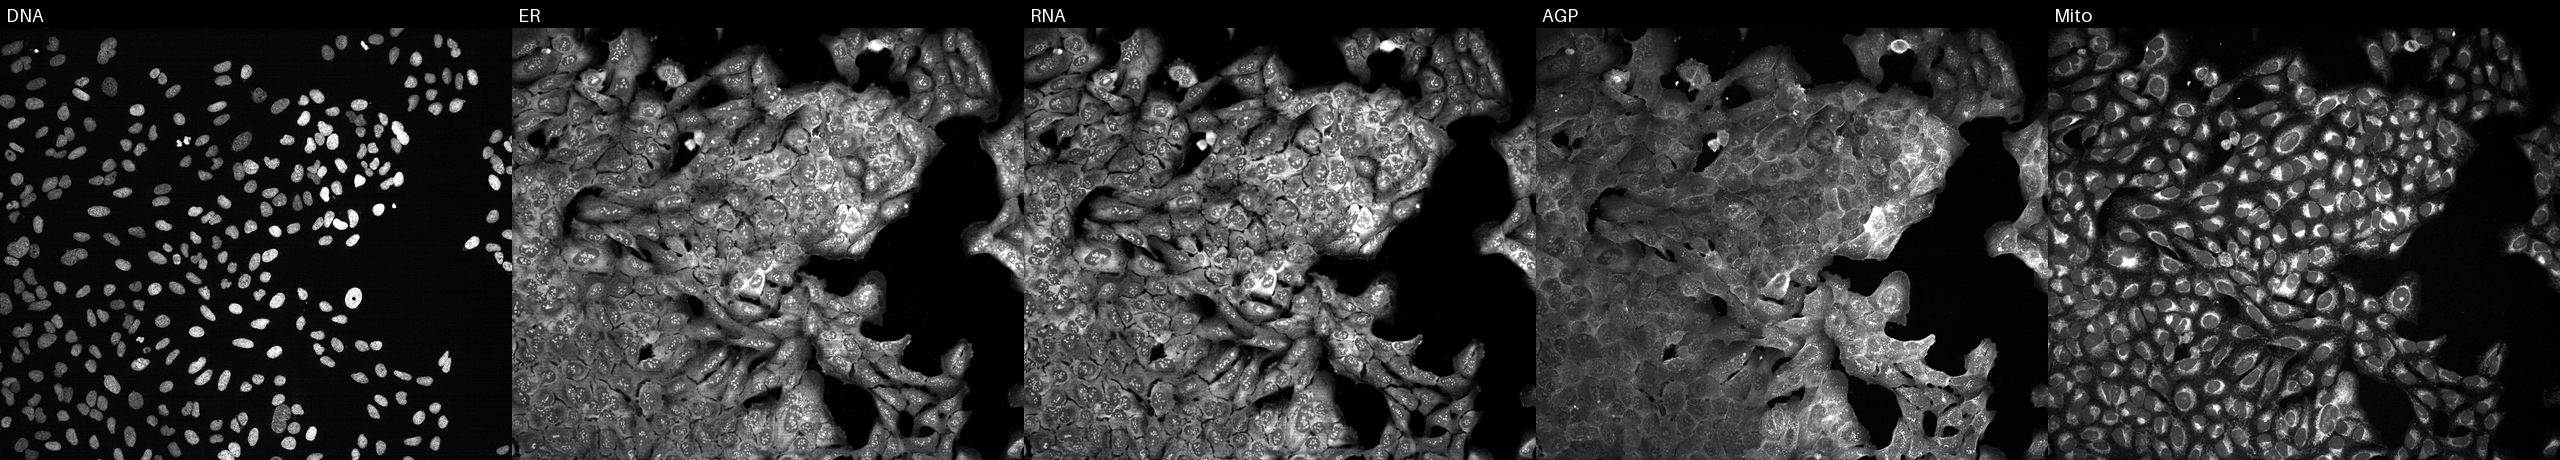
Five-channel Cell Painting image of U2OS cells CRISPR-edited to disrupt SENP1 (JUMP id JCP2022_806252). Channels (left→right): DNA (nuclei); ER (endoplasmic reticulum); RNA (nucleoli and cytoplasmic RNA); AGP (actin cytoskeleton, Golgi, and plasma membrane); Mito (mitochondria).